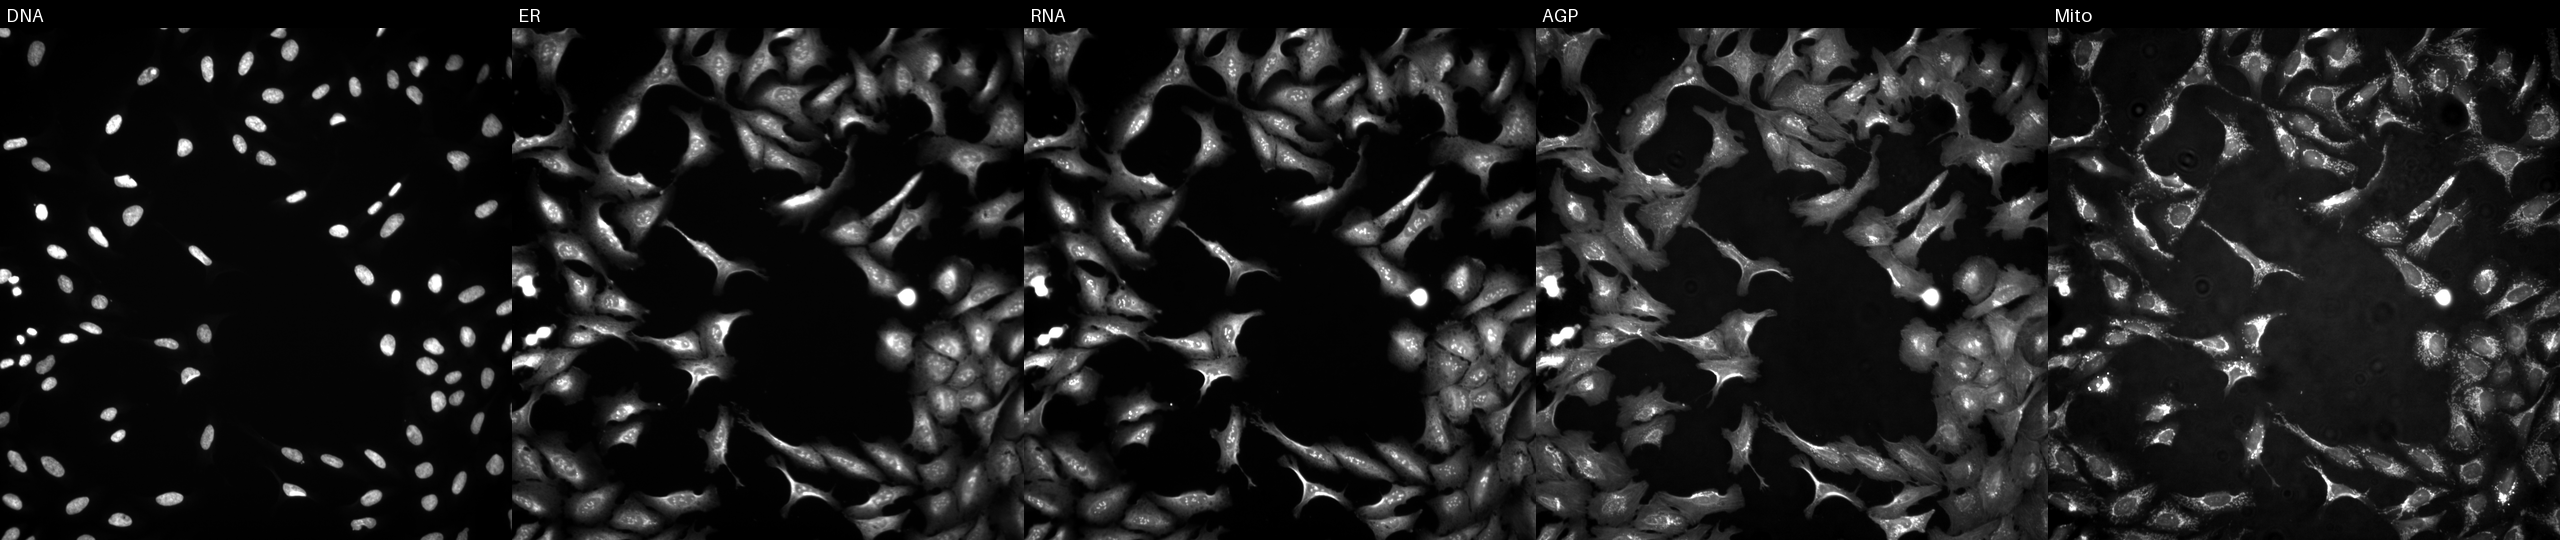
This image strip shows the five Cell Painting channels for a single field of U2OS cells with PRSS2 overexpressed (ORF). From left to right: DNA, ER, RNA, AGP, and Mito.